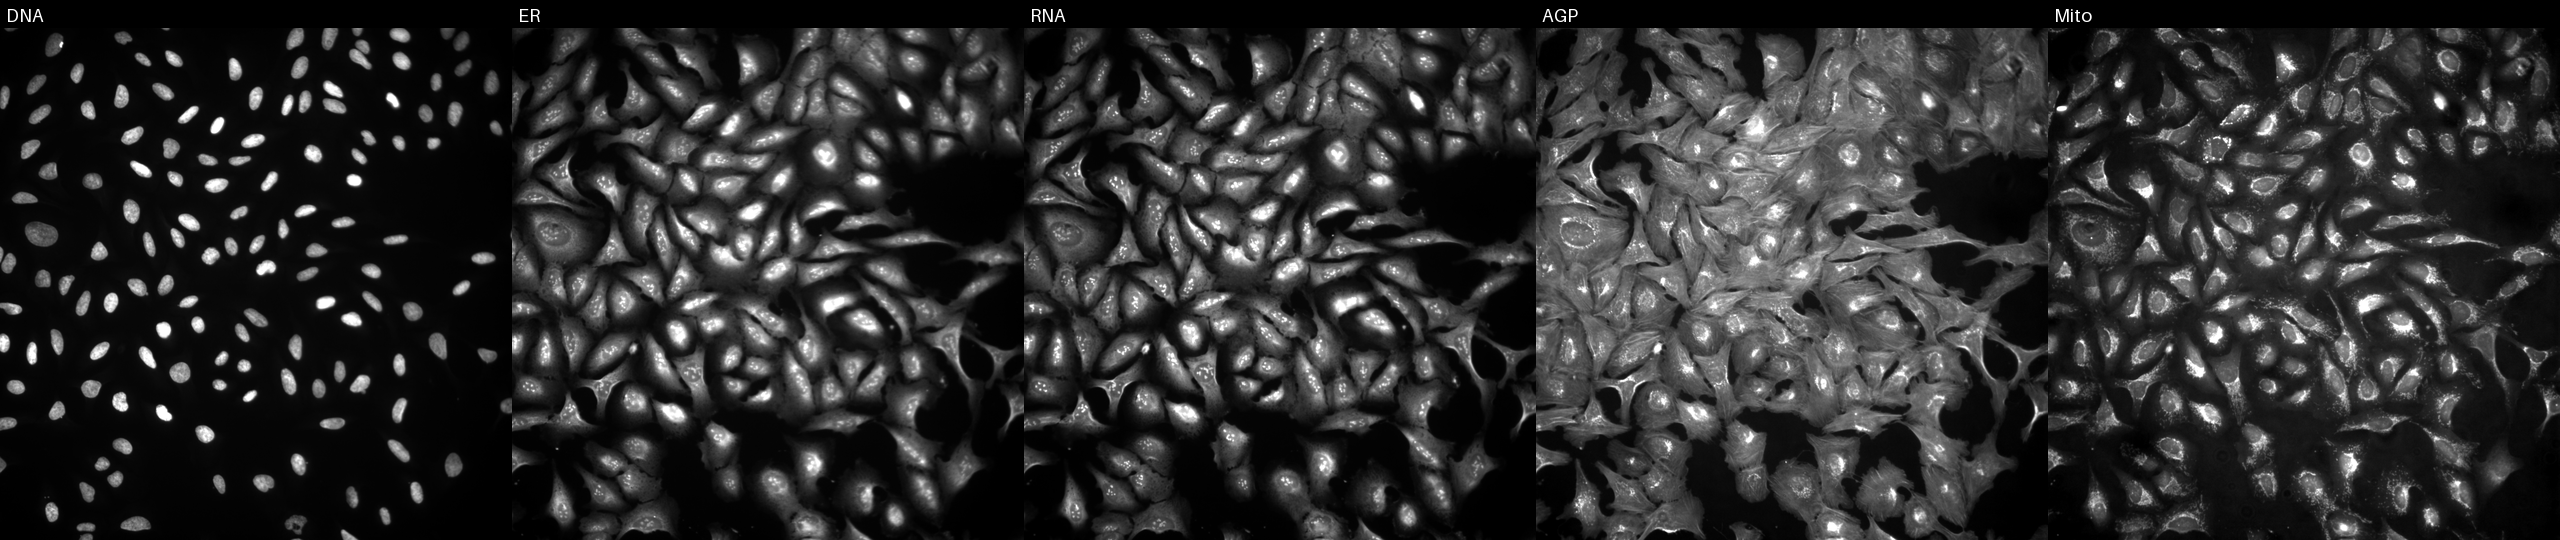
From left to right: DNA (nuclei); ER (endoplasmic reticulum); RNA (nucleoli and cytoplasmic RNA); AGP (actin cytoskeleton, Golgi, and plasma membrane); Mito (mitochondria). U2OS osteosarcoma cells with H2AP overexpressed (ORF). Cell Painting assay, JUMP-CP dataset. Source 4, plate BR00124784, well H19.